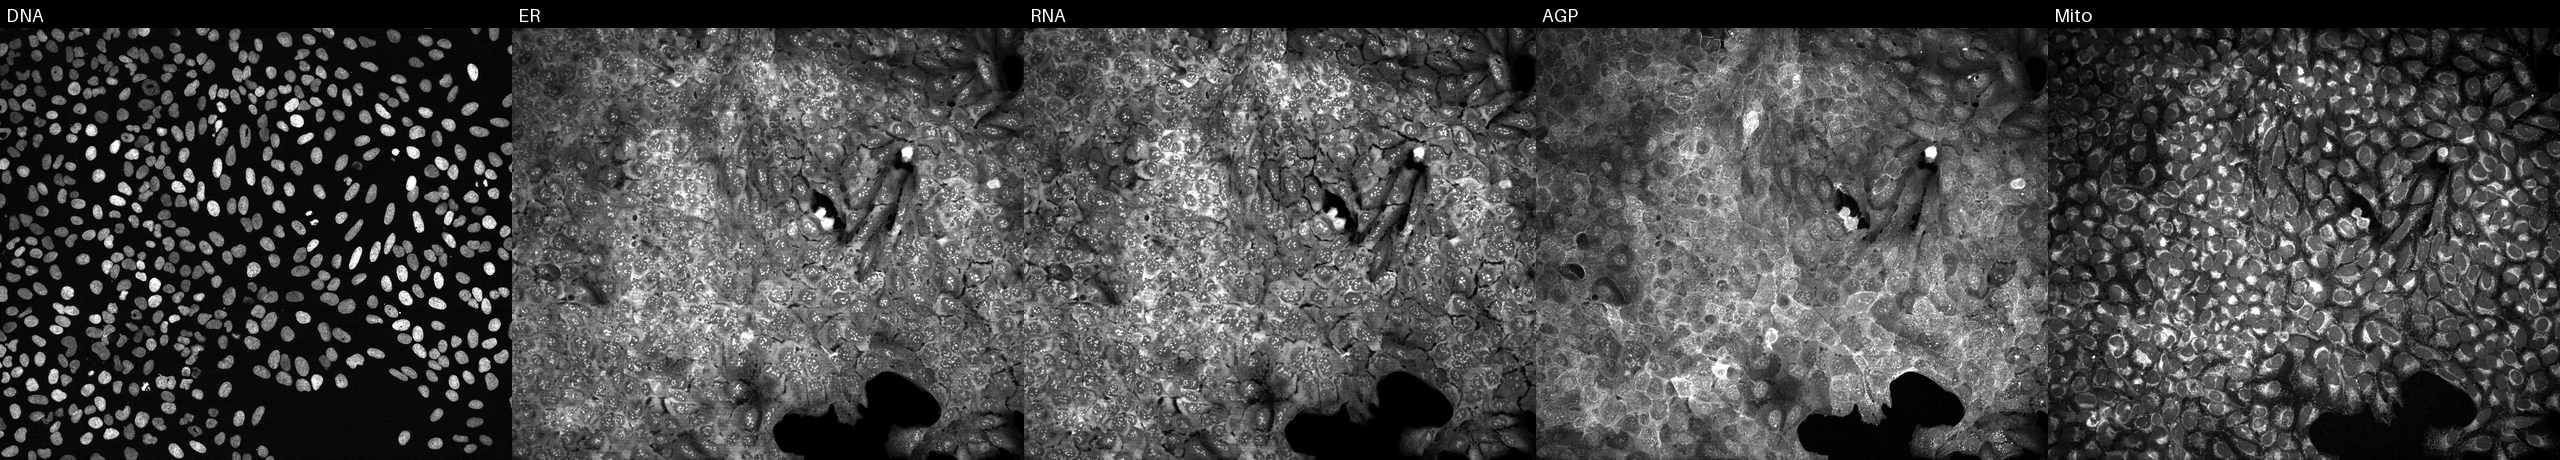
U2OS cells, Cell Painting assay, exposed to the positive-control compound dexamethasone (JUMP id JCP2022_025848). From left to right: Hoechst 33342, concanavalin A, SYTO 14, phalloidin and WGA, MitoTracker. Each panel is percentile-stretched 16-bit fluorescence. Source 13, plate CP-CC9-R4-04, well O24.